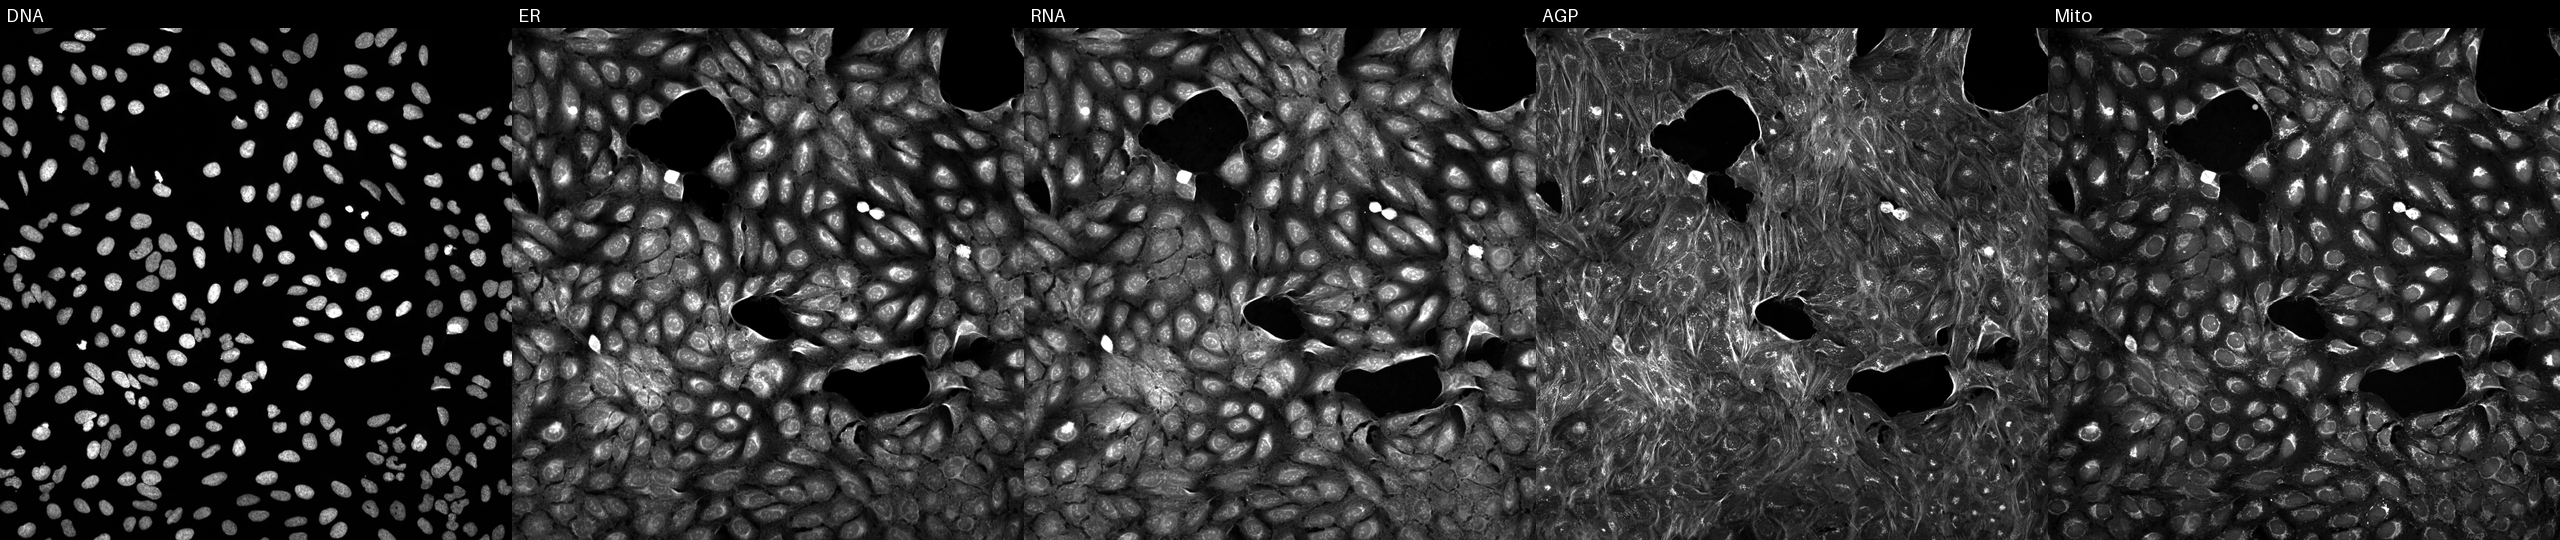
The five panels, left to right, show DNA, ER, RNA, AGP, and Mito. U2OS osteosarcoma cells treated with a small-molecule compound (InChIKey TYNLGDBUJLVSMA-UHFFFAOYSA-N). Cell Painting assay, JUMP-CP dataset. Source 5, plate ACPJUM032, well N11.